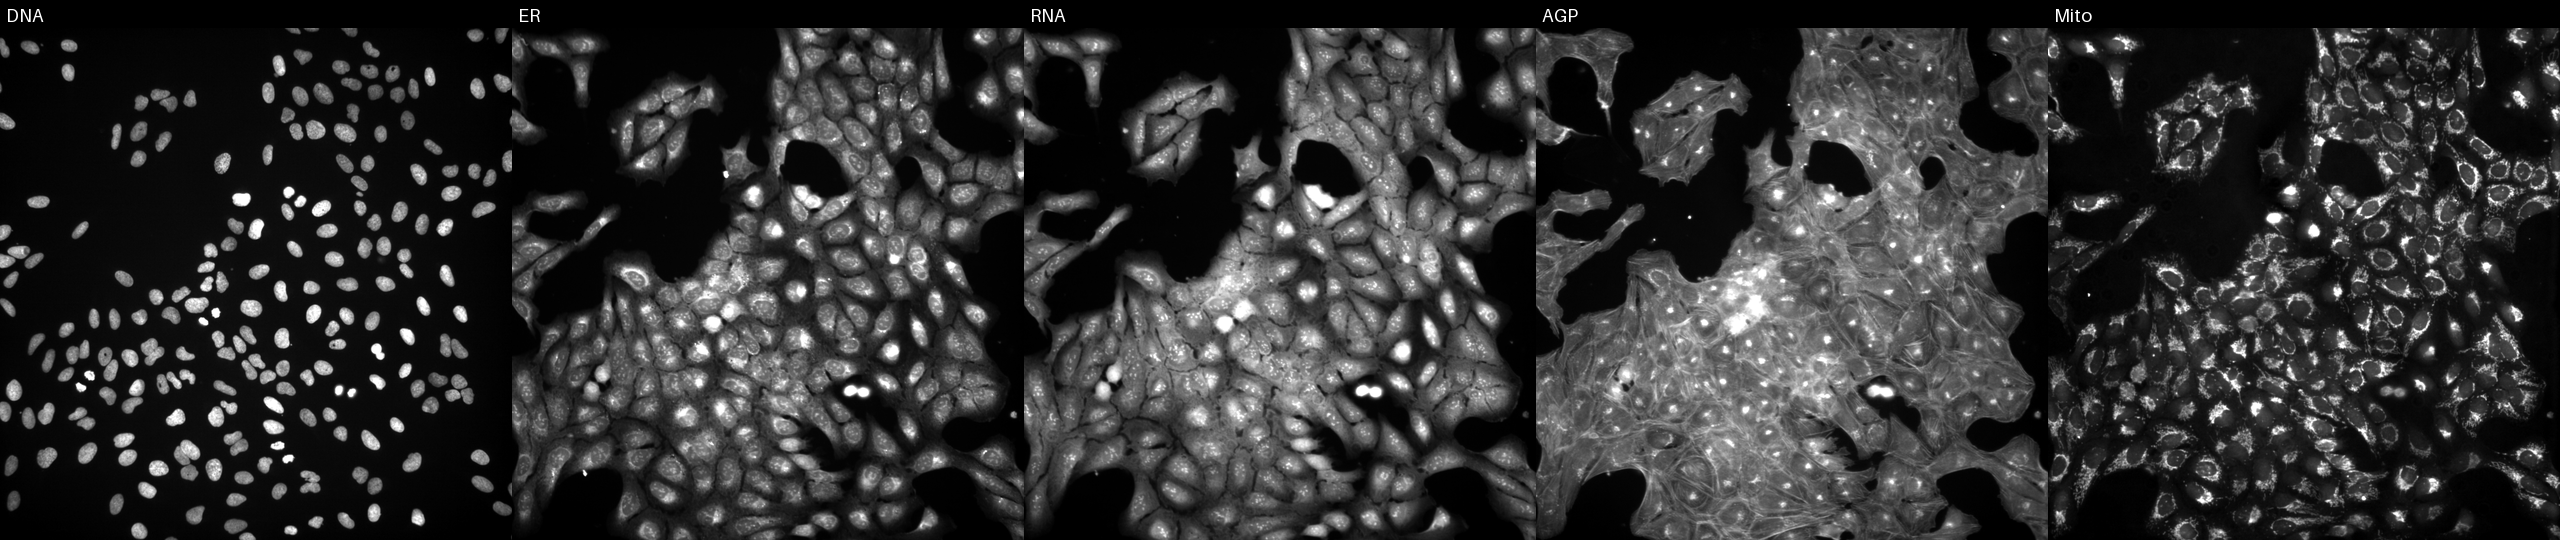
U2OS cells, Cell Painting assay, treated with a small-molecule compound. Panels show, left to right, DNA, ER, RNA, AGP, and Mito. Each panel is percentile-stretched 16-bit fluorescence. Source 3, plate JCPQC053, well O19.